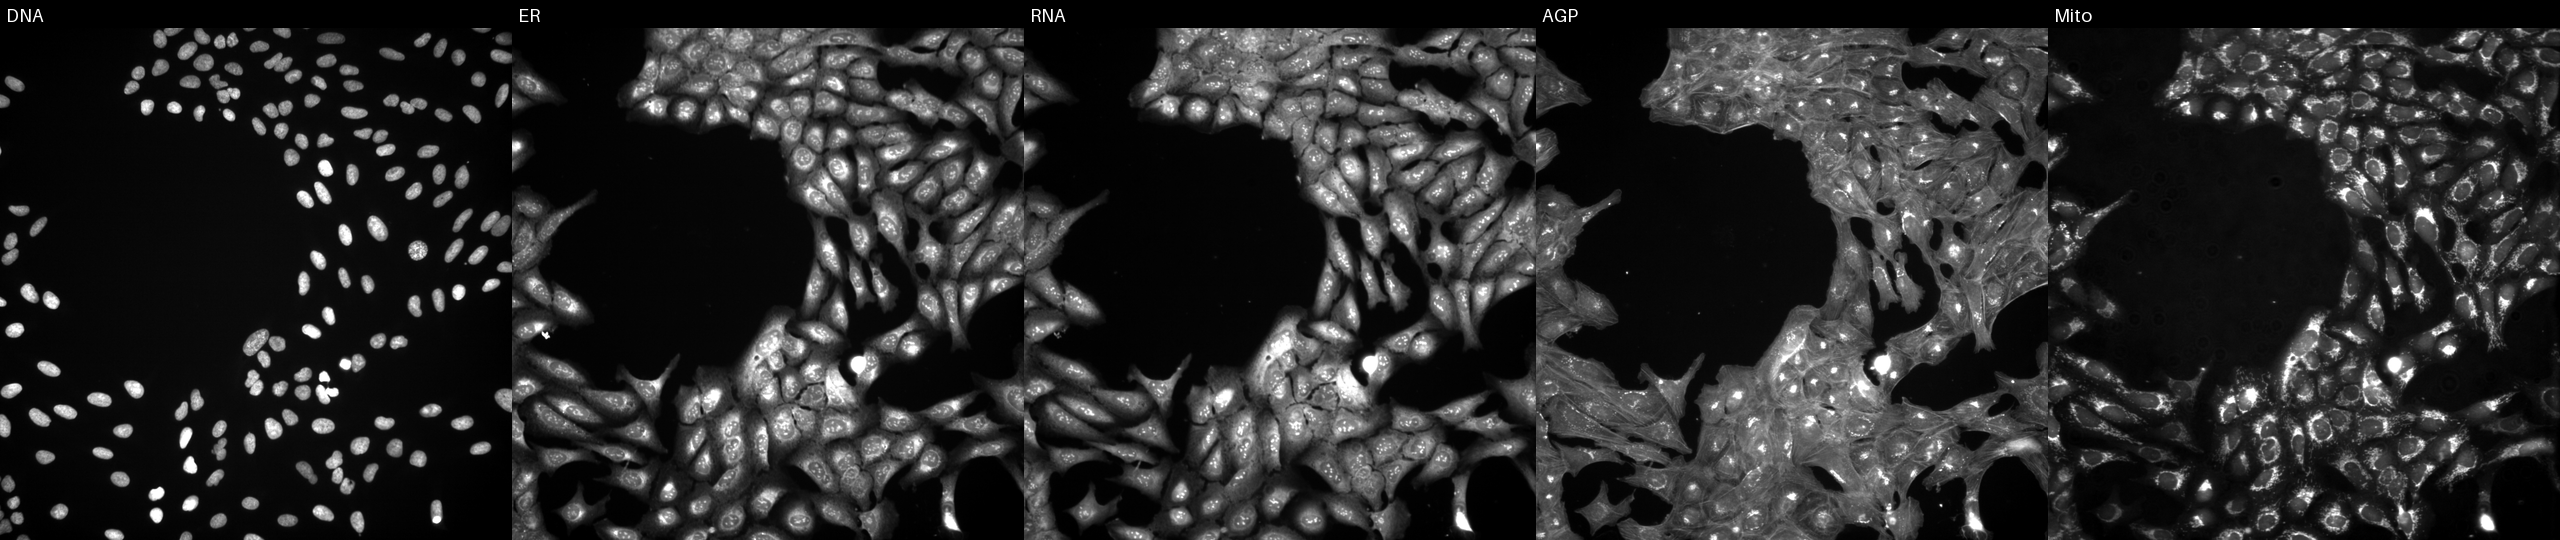
U2OS cells, Cell Painting assay, exposed to a small-molecule compound (InChIKey UGYXPZQILZRKJJ-UHFFFAOYSA-N) [SMILES: Cc1[nH]cnc1CCN]. Panels show, left to right, DNA (nuclei); ER (endoplasmic reticulum); RNA (nucleoli and cytoplasmic RNA); AGP (actin cytoskeleton, Golgi, and plasma membrane); Mito (mitochondria). Each panel is percentile-stretched 16-bit fluorescence.